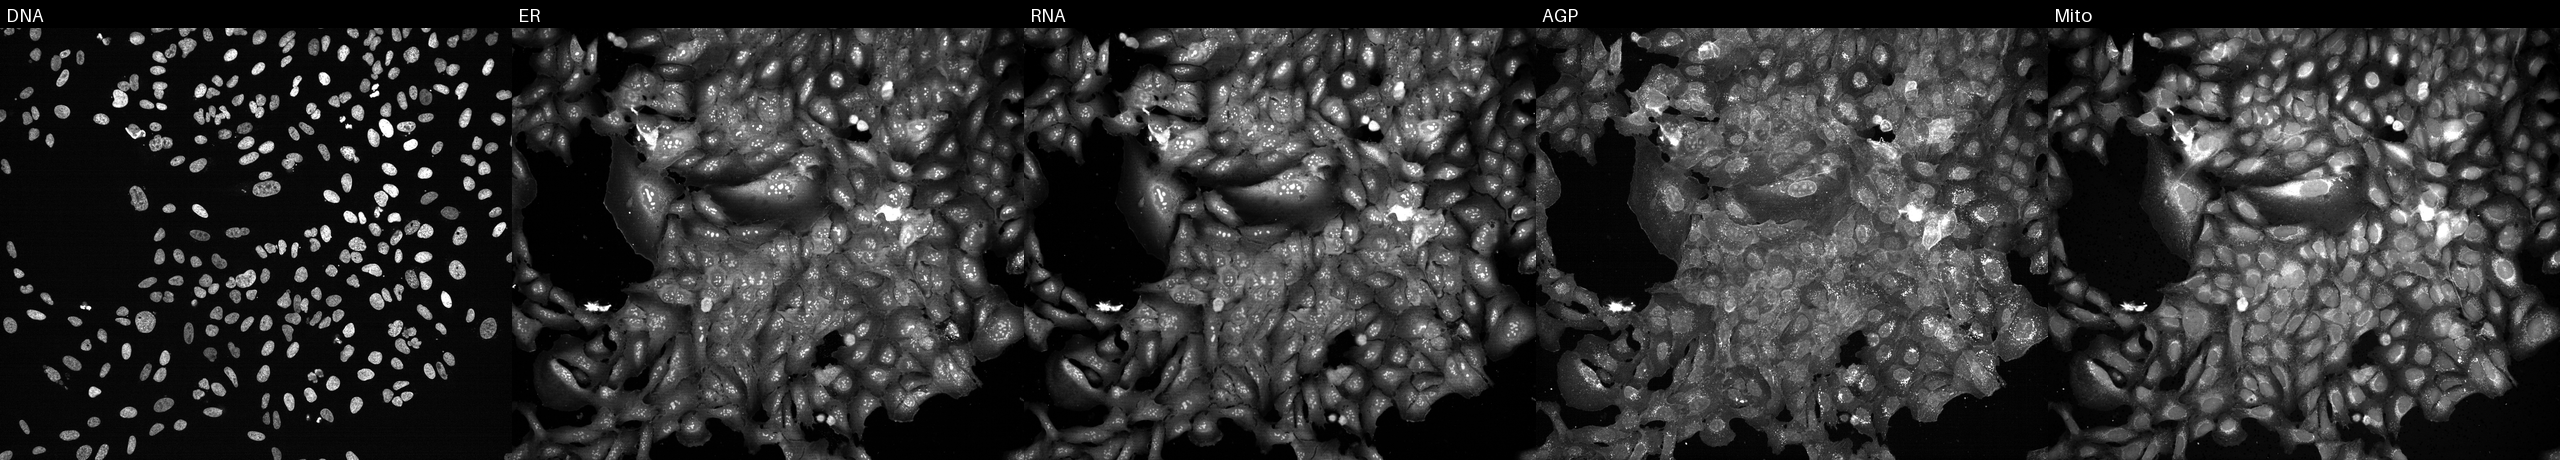
U2OS cells, Cell Painting assay, following CRISPR knockout of GLS2. From left to right: DNA (nuclei); ER (endoplasmic reticulum); RNA (nucleoli and cytoplasmic RNA); AGP (actin cytoskeleton, Golgi, and plasma membrane); Mito (mitochondria). Each panel is percentile-stretched 16-bit fluorescence. Source 13, plate CP-CC9-R1-02, well H03.